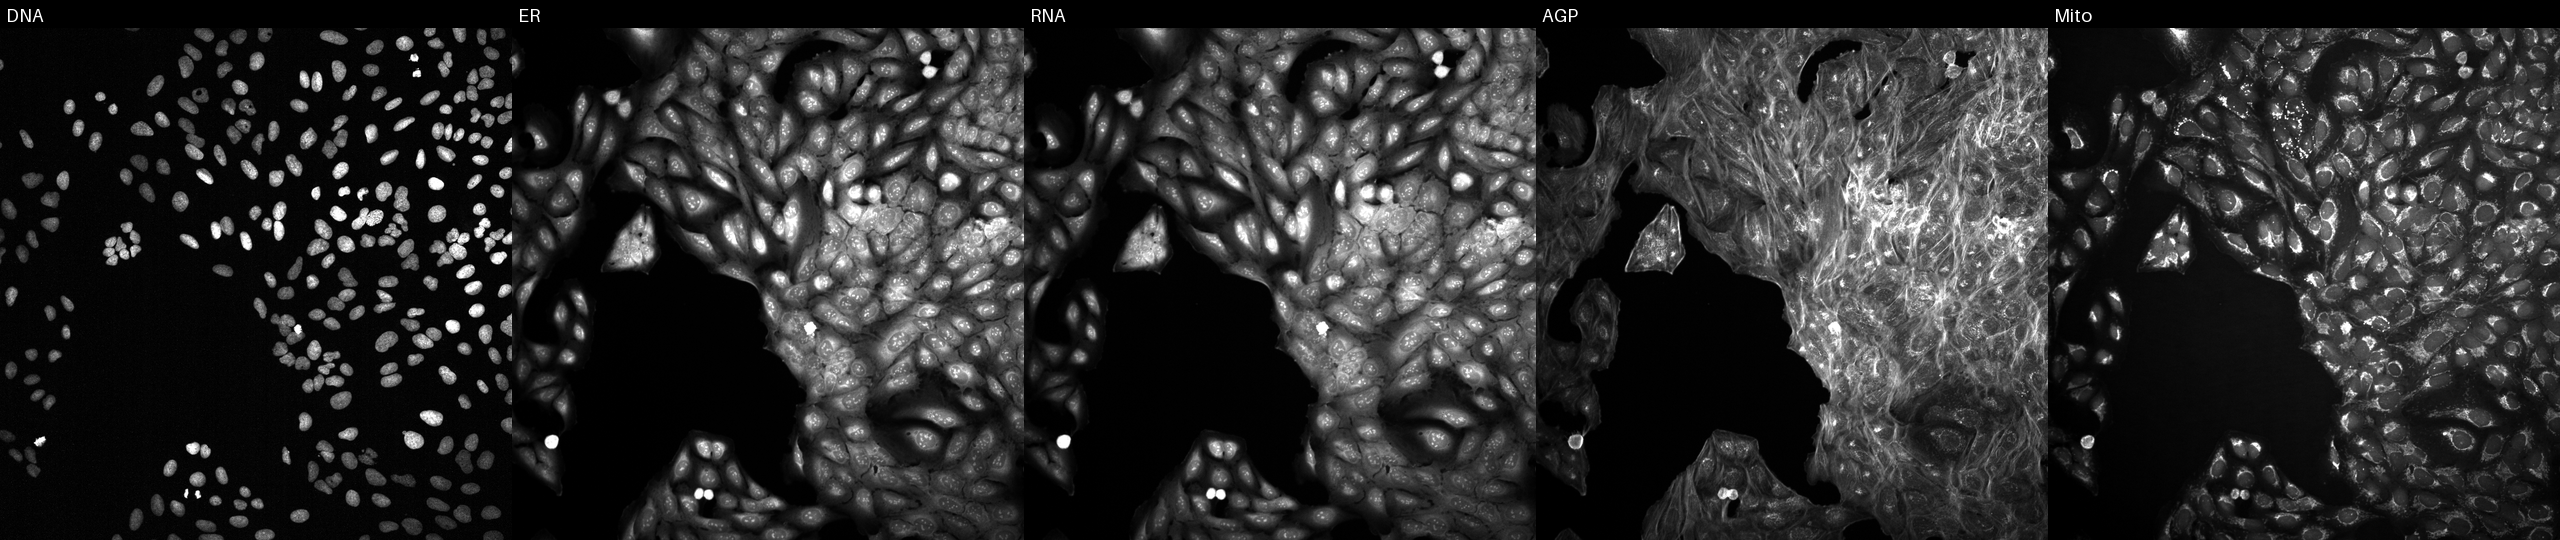
U2OS cells, Cell Painting assay, exposed to the positive-control compound quinidine. The five panels, left to right, show DNA, ER, RNA, AGP, and Mito. Each panel is percentile-stretched 16-bit fluorescence.